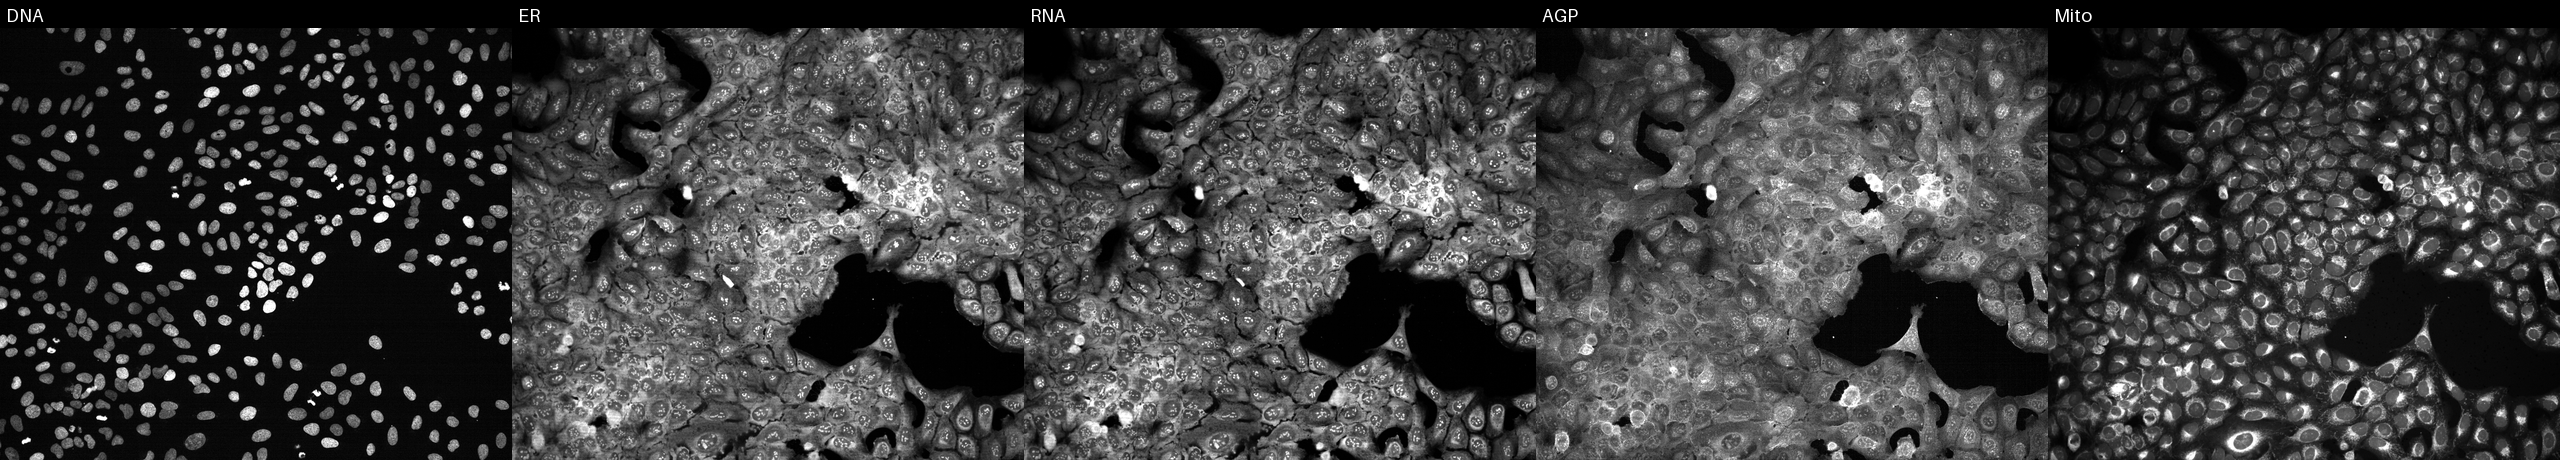
Panels show, left to right, DNA, ER, RNA, AGP, and Mito. U2OS osteosarcoma cells following CRISPR knockout of PTER. Cell Painting assay, JUMP-CP dataset. Source 13, plate CP-CC9-R2-02, well L11.